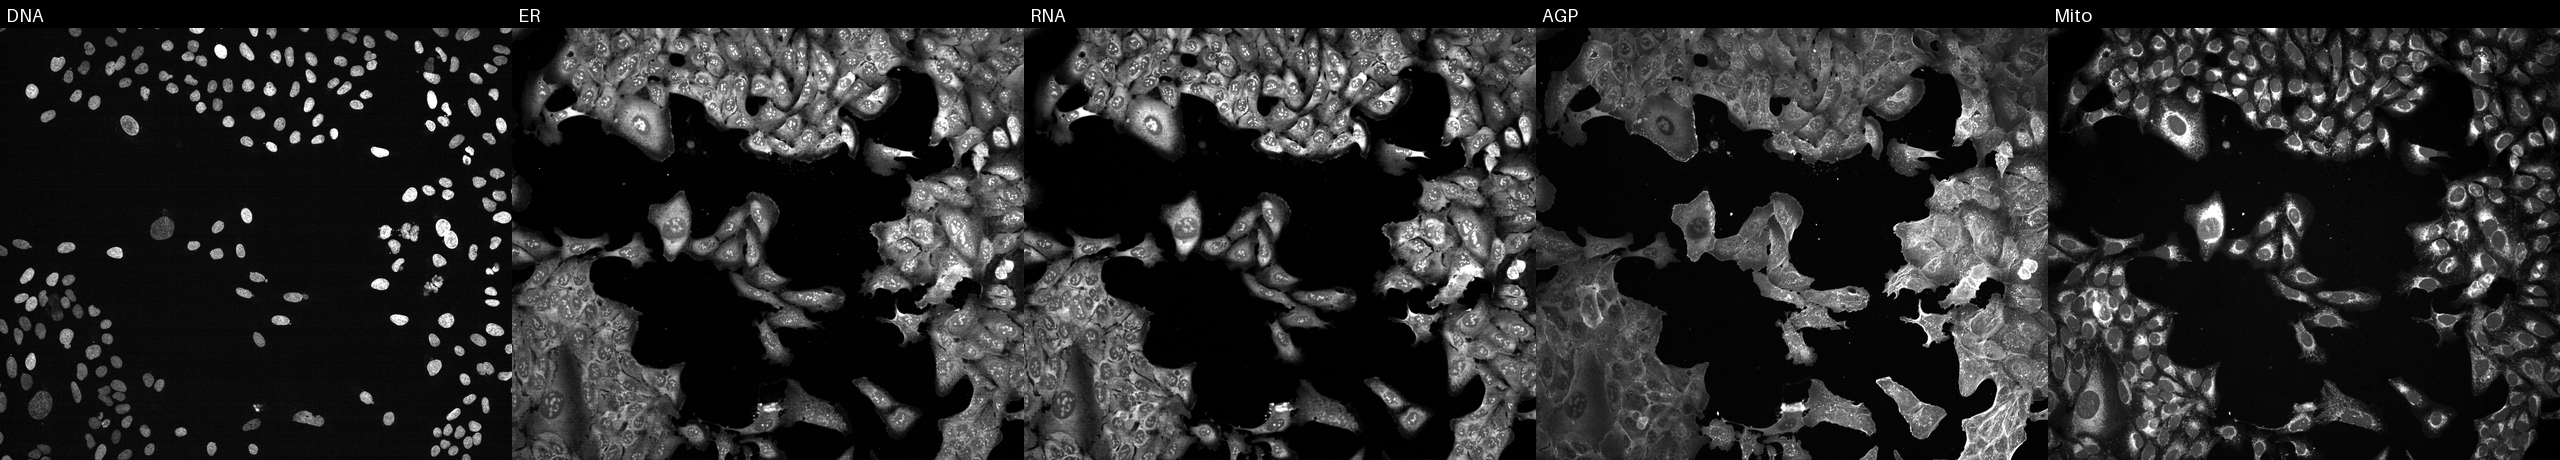
From left to right: DNA (nuclei); ER (endoplasmic reticulum); RNA (nucleoli and cytoplasmic RNA); AGP (actin cytoskeleton, Golgi, and plasma membrane); Mito (mitochondria). U2OS osteosarcoma cells CRISPR-edited to disrupt ADAMTS16. Cell Painting assay, JUMP-CP dataset.